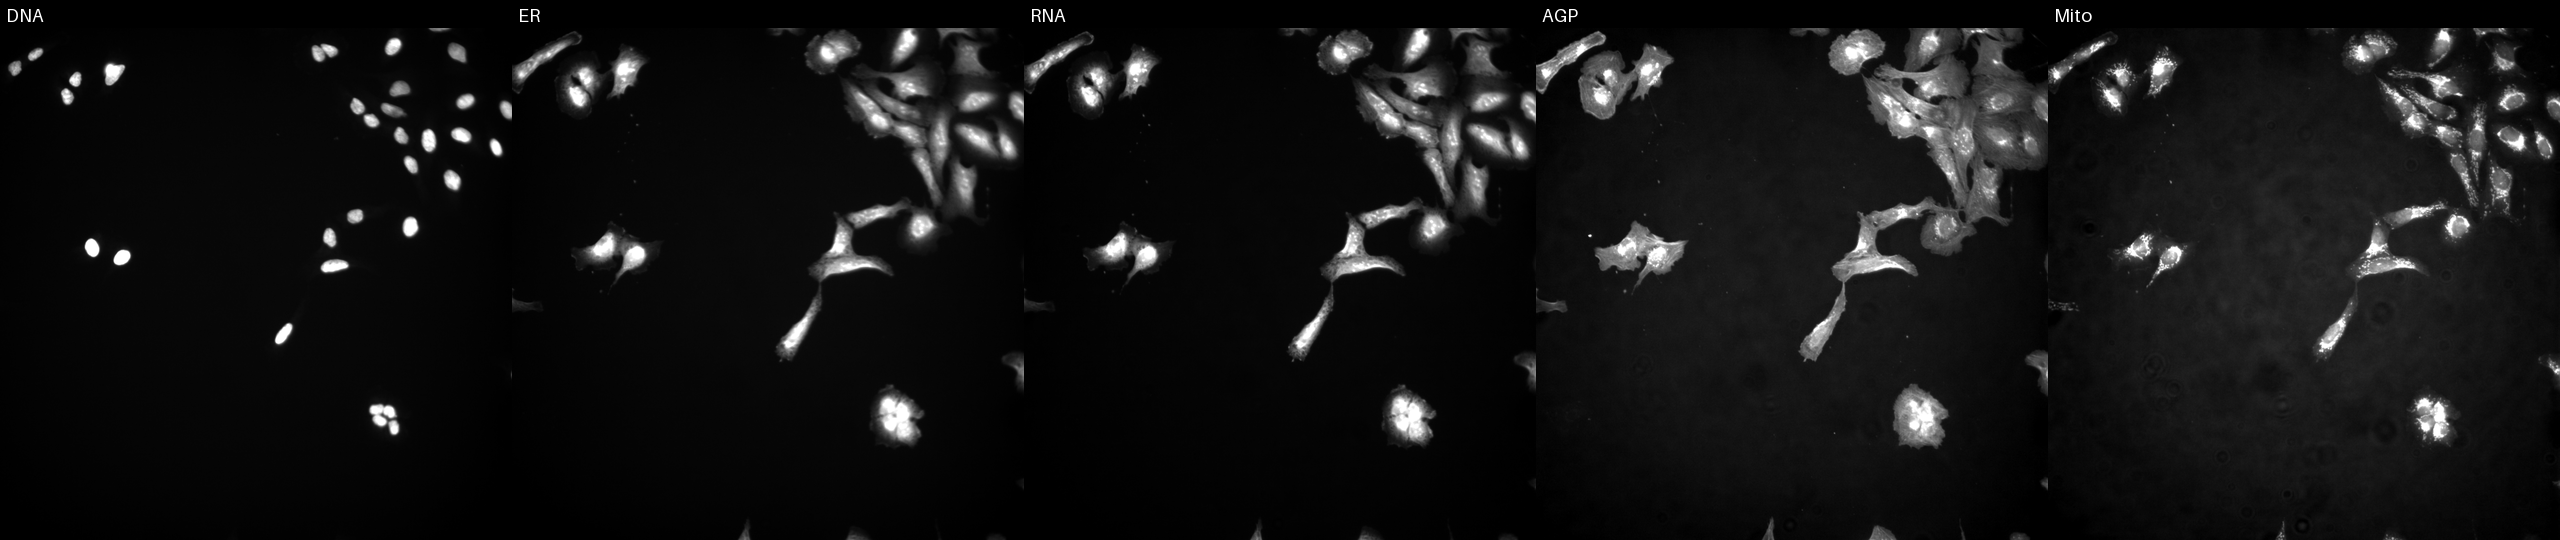
Panels show, left to right, DNA (nuclei); ER (endoplasmic reticulum); RNA (nucleoli and cytoplasmic RNA); AGP (actin cytoskeleton, Golgi, and plasma membrane); Mito (mitochondria). U2OS osteosarcoma cells transduced with an ORF construct for KLF12. Cell Painting assay, JUMP-CP dataset.